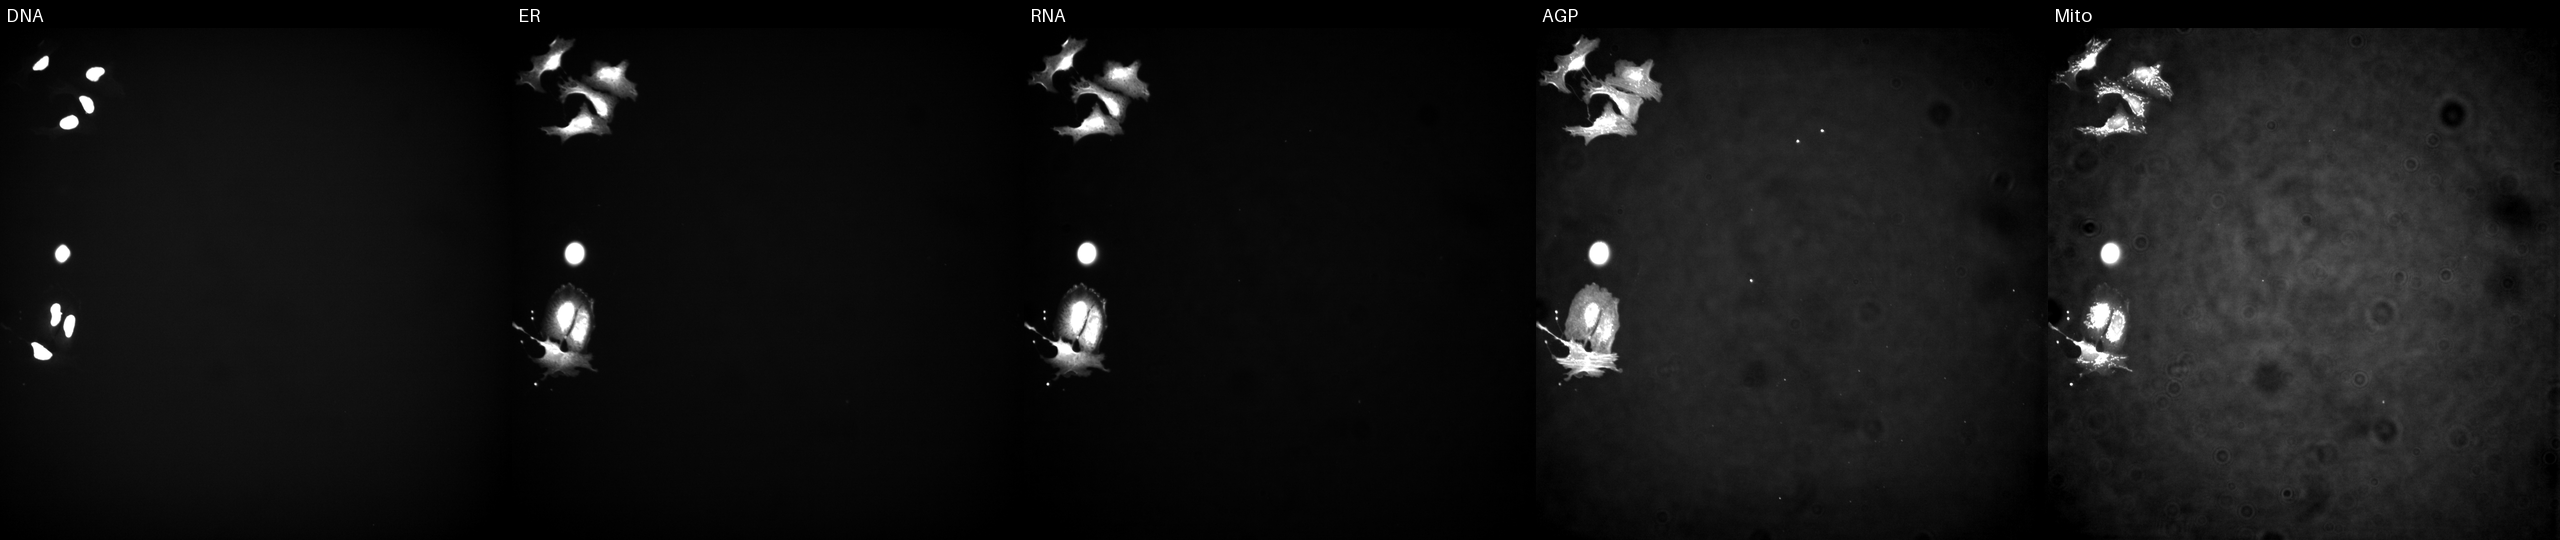
High-content fluorescence microscopy (Cell Painting). Cell line: U2OS. Perturbation: with CAMK2A overexpressed (ORF) (JUMP id JCP2022_913595). Panels show, left to right, DNA, ER, RNA, AGP, and Mito.